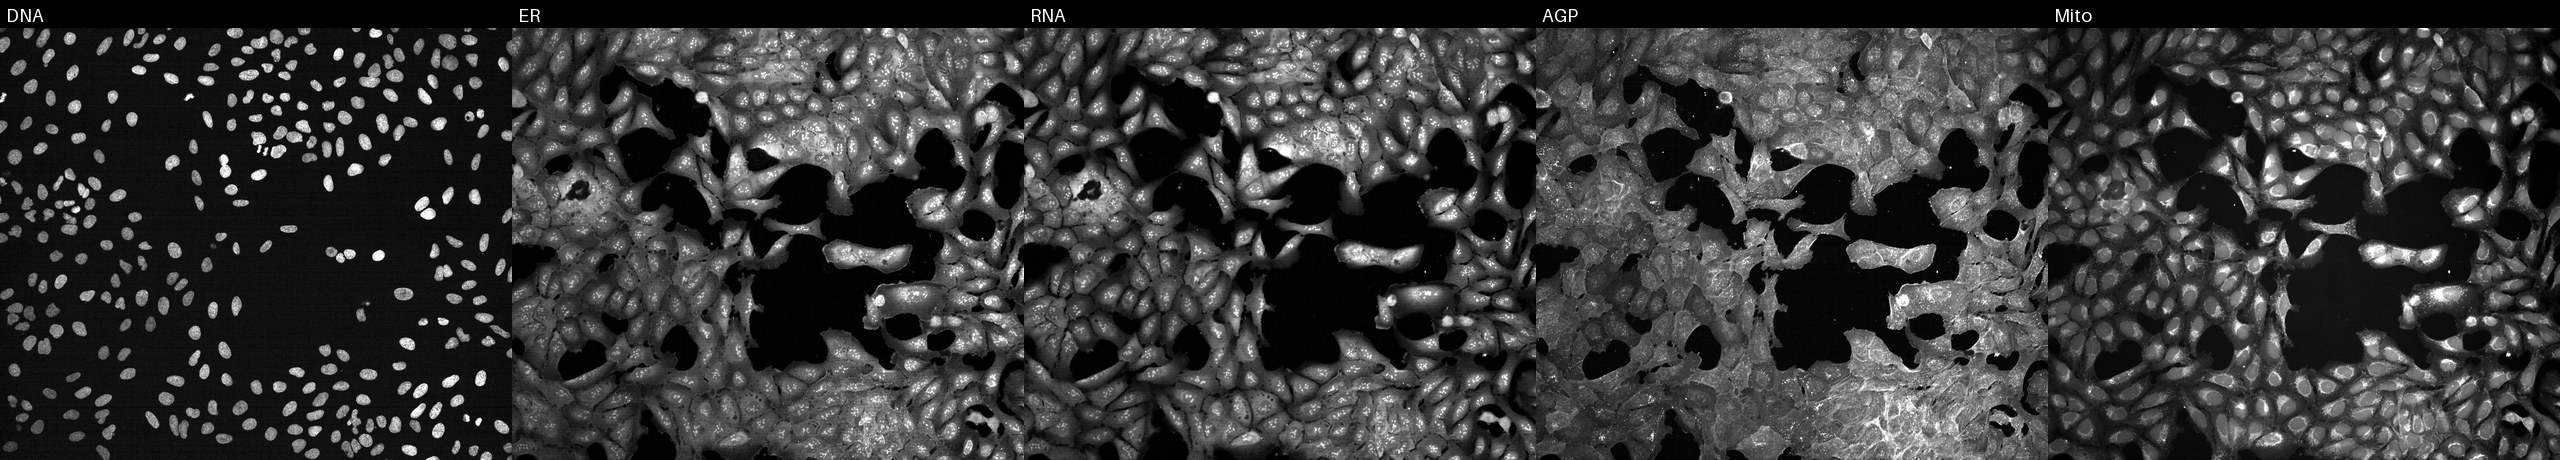
Channels (left→right): DNA (nuclei); ER (endoplasmic reticulum); RNA (nucleoli and cytoplasmic RNA); AGP (actin cytoskeleton, Golgi, and plasma membrane); Mito (mitochondria). U2OS osteosarcoma cells exposed to DMSO alone as a negative control. Cell Painting assay, JUMP-CP dataset.